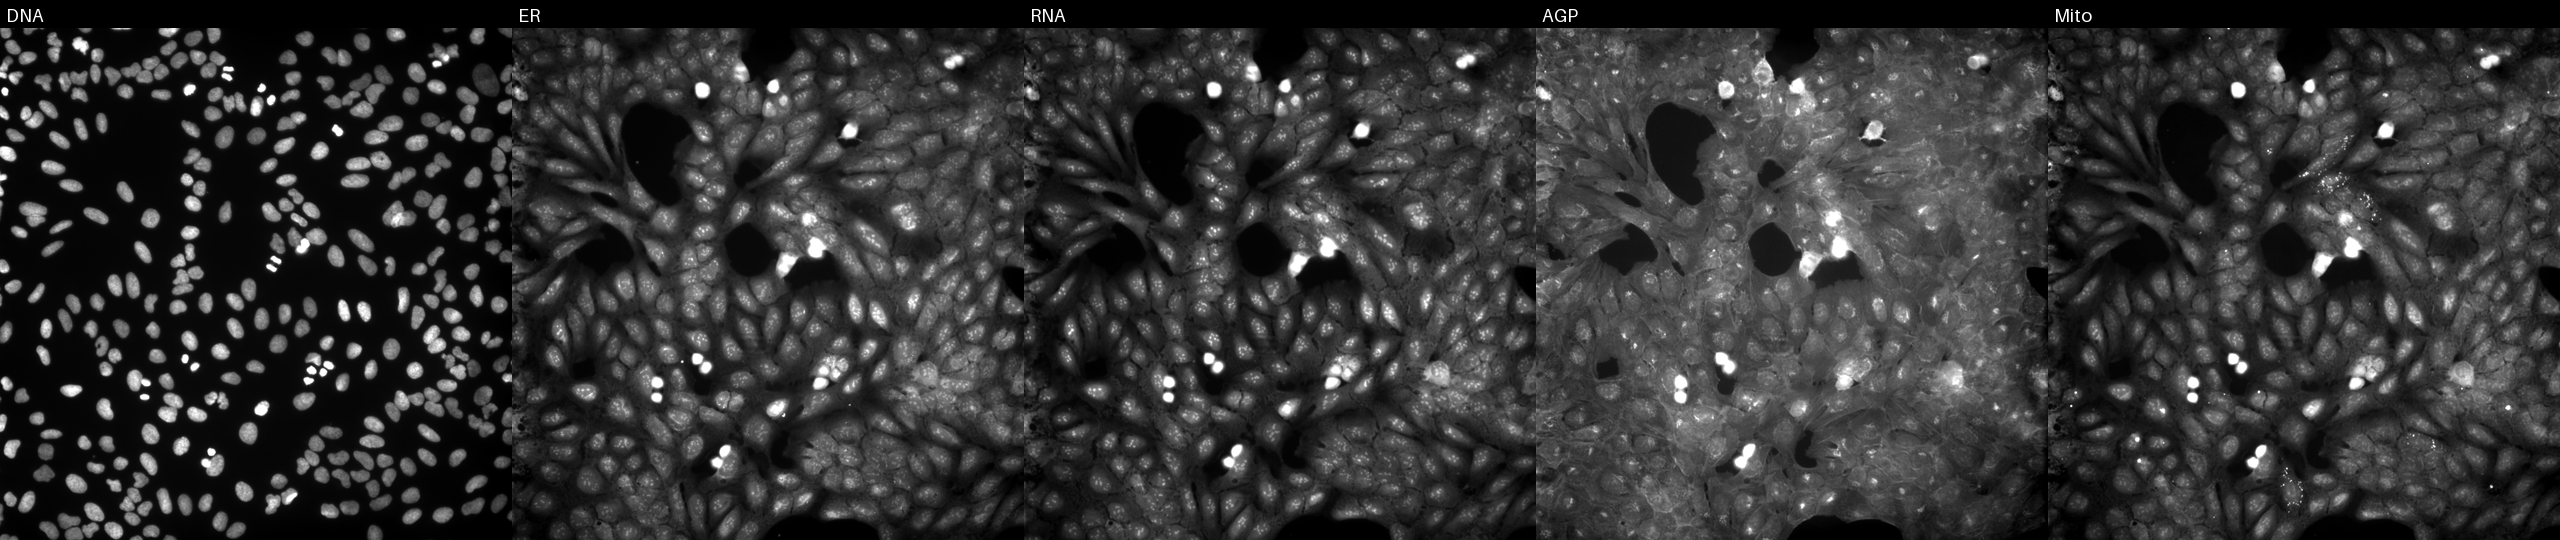
Five-channel Cell Painting image of U2OS cells treated with DMSO vehicle only (negative control) (JUMP id JCP2022_033924). The five panels, left to right, show DNA, ER, RNA, AGP, and Mito.